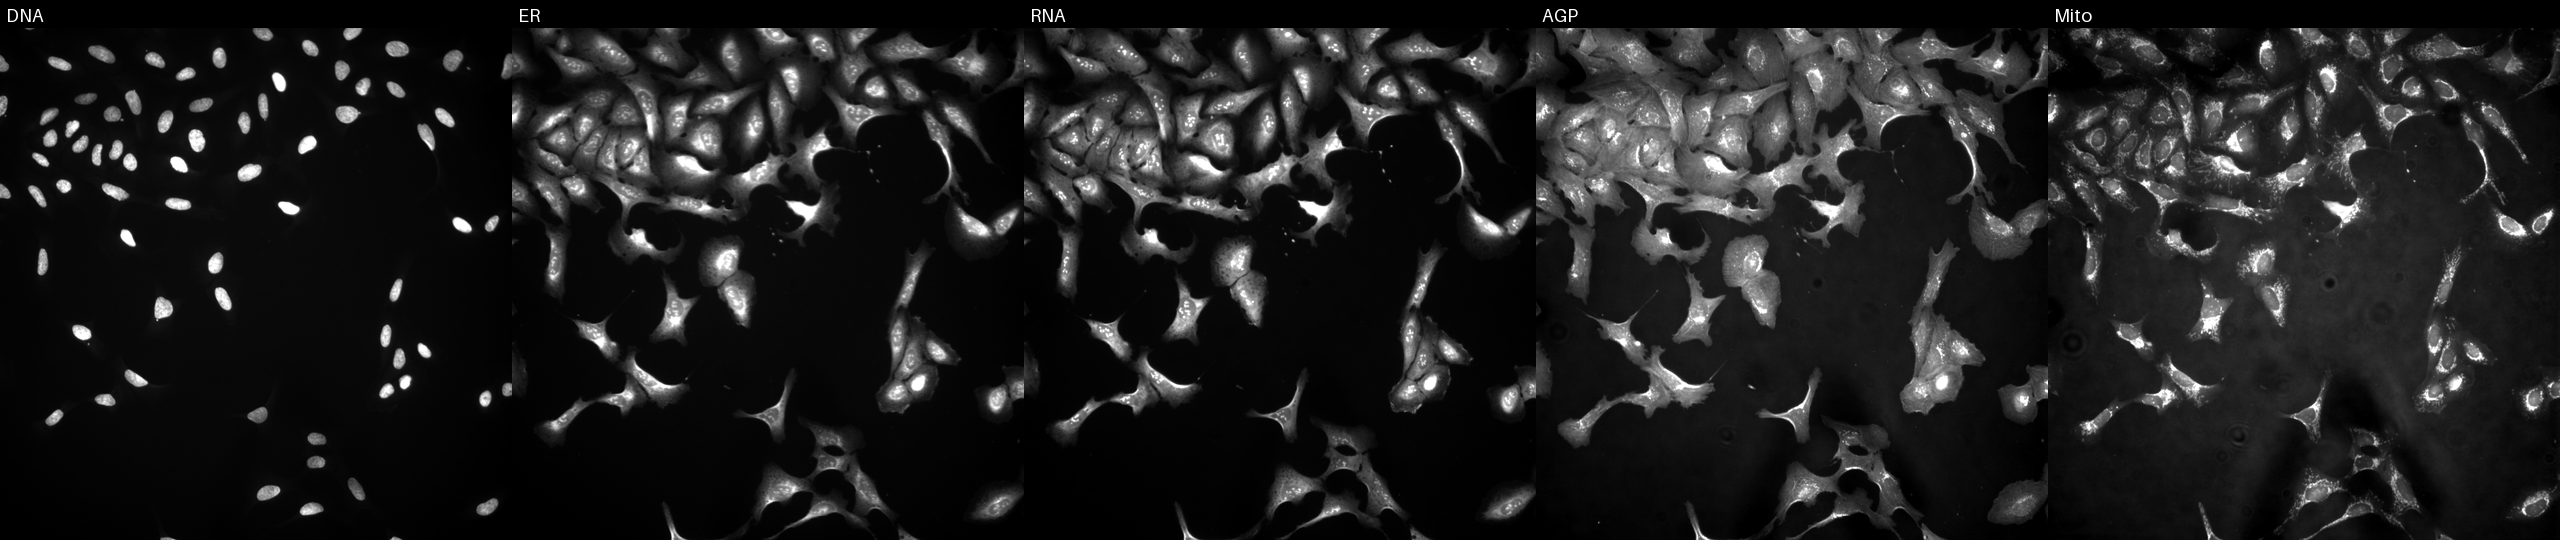
JUMP Cell Painting — ORF plate. U2OS cells with HEATR1 overexpressed (ORF) (JUMP id JCP2022_911342). Channels (left→right): DNA, ER, RNA, AGP, and Mito.